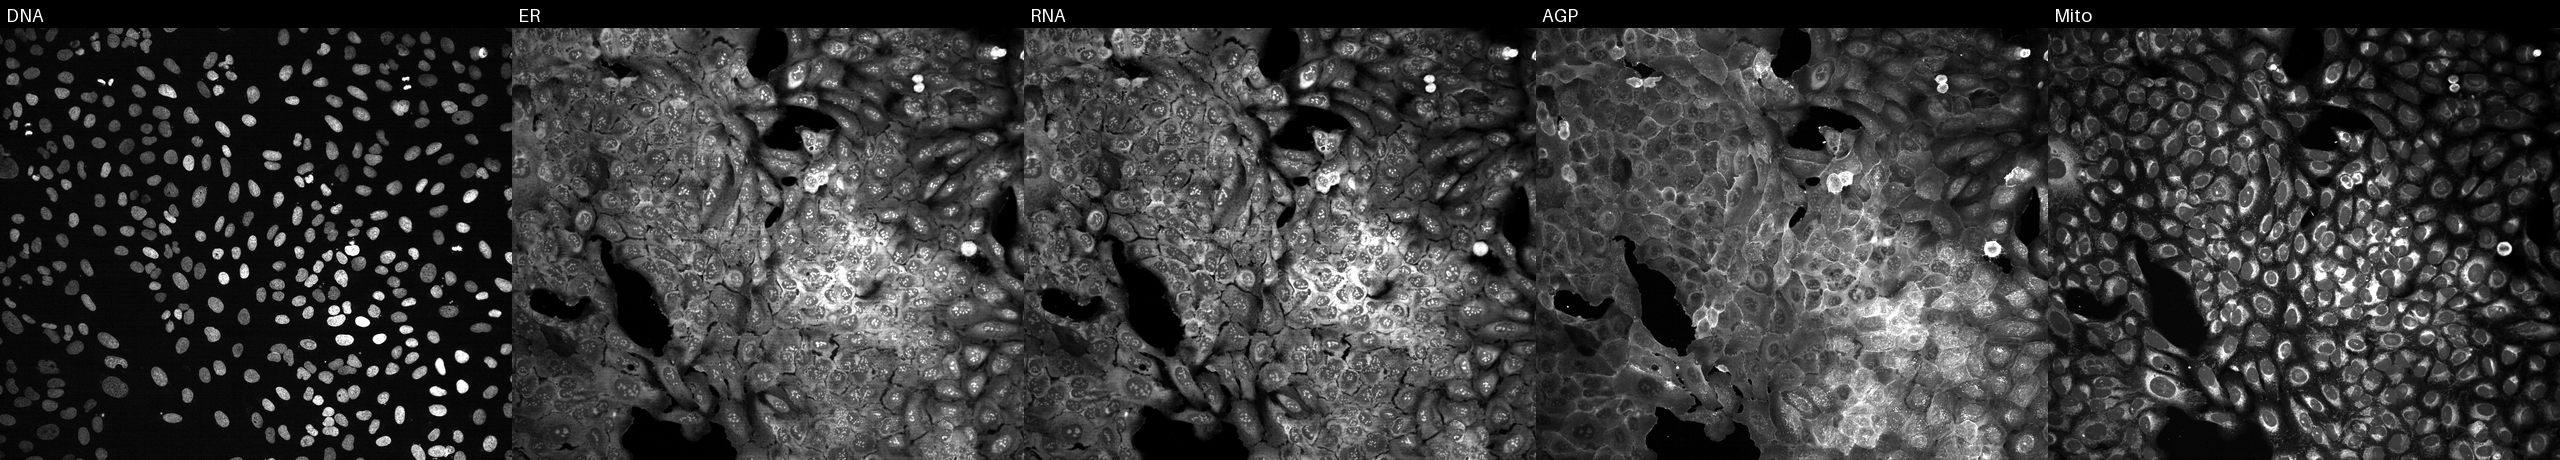
Five-channel Cell Painting image of U2OS cells with CTSO knocked out by CRISPR. Panels show, left to right, DNA, ER, RNA, AGP, and Mito. Source 13, plate CP-CC9-R6-19, well A09.